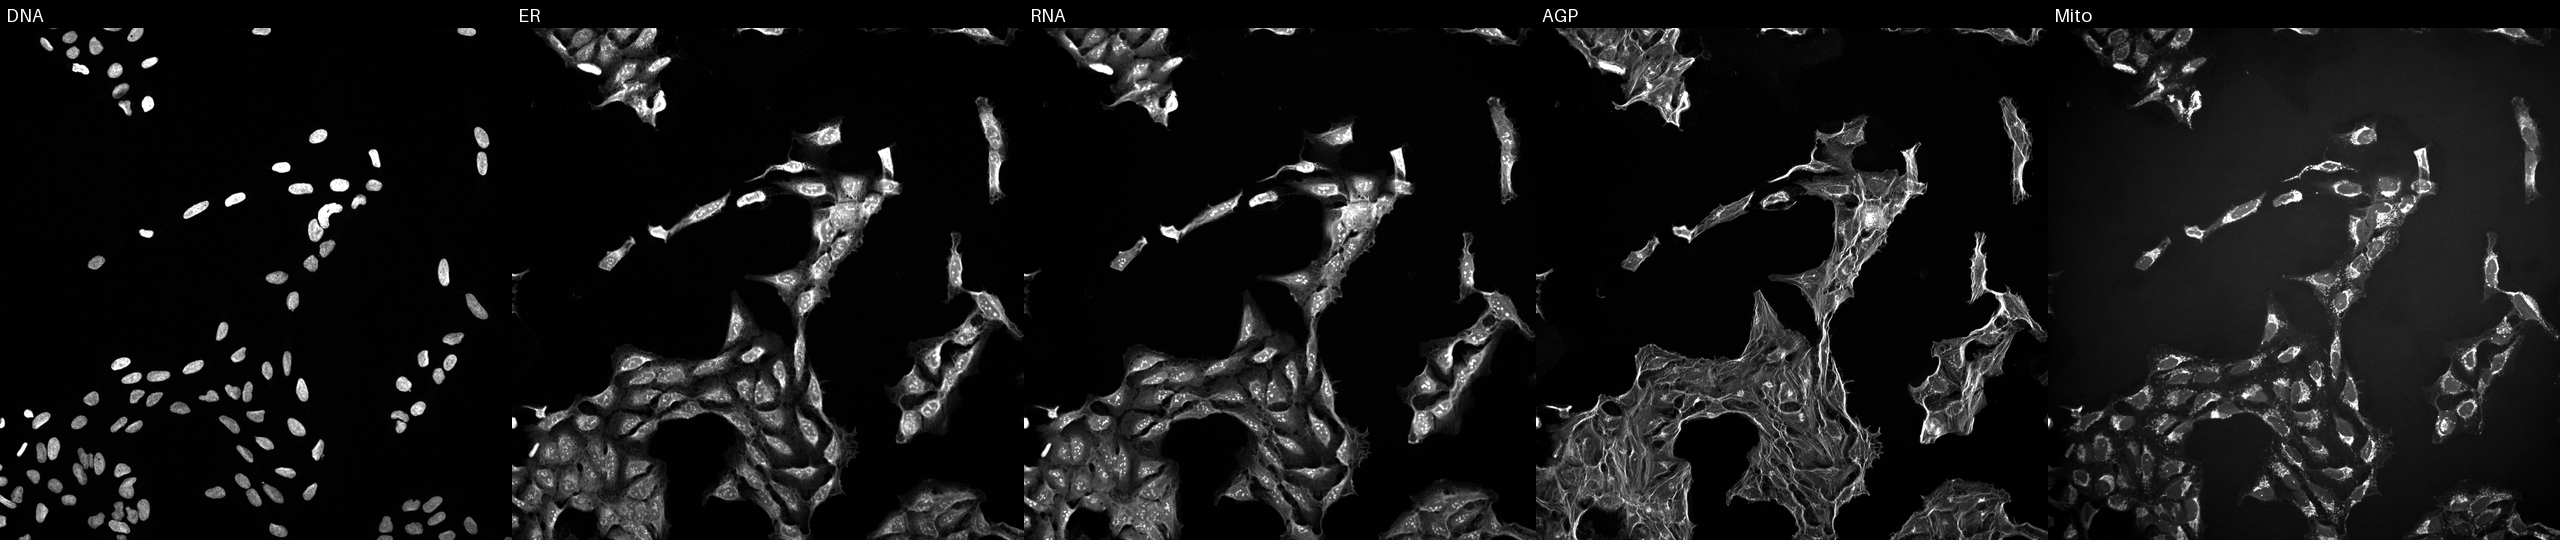
High-content fluorescence microscopy (Cell Painting). Cell line: U2OS. Perturbation: exposed to DMSO alone as a negative control (JUMP id JCP2022_033924). Channels (left→right): Hoechst 33342, concanavalin A, SYTO 14, phalloidin and WGA, MitoTracker.